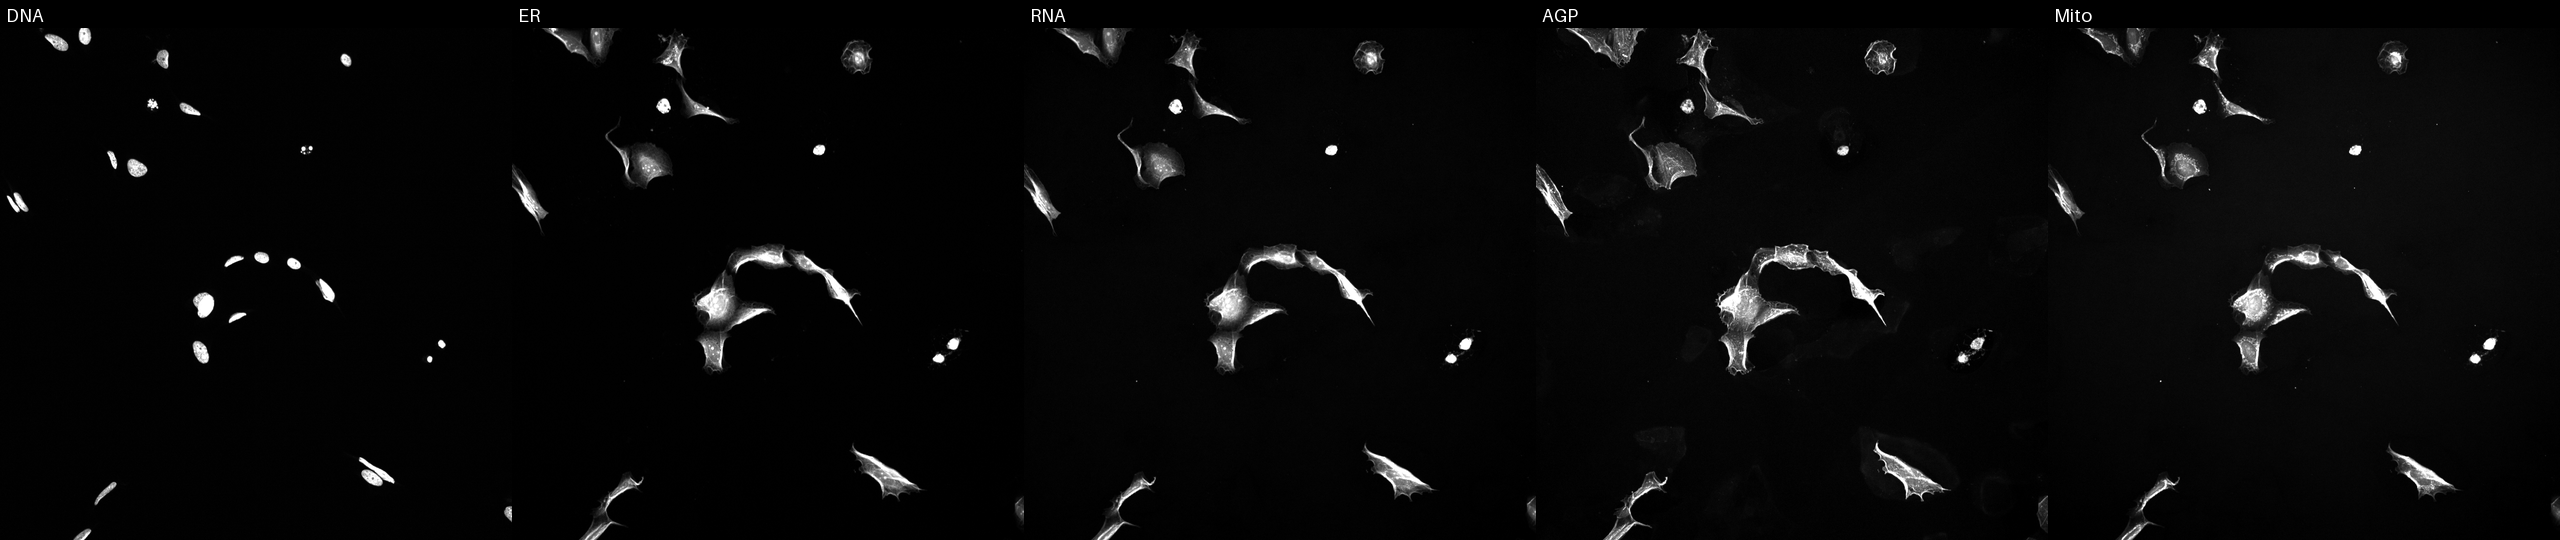
Five-channel Cell Painting image of U2OS cells treated with a small-molecule compound. Channels (left→right): Hoechst 33342, concanavalin A, SYTO 14, phalloidin and WGA, MitoTracker.